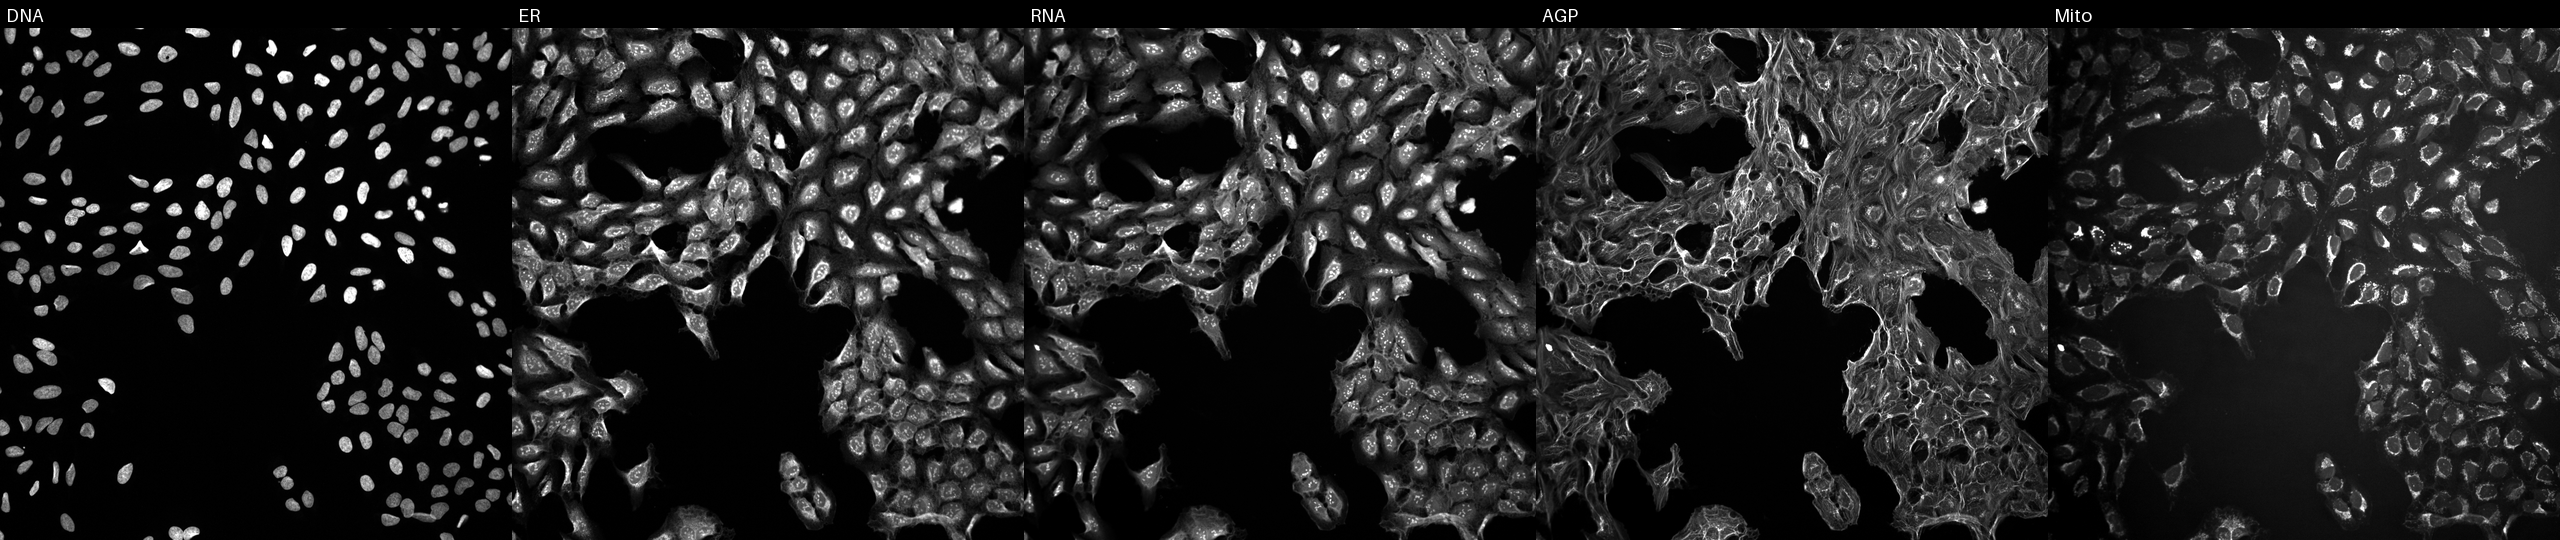
High-content fluorescence microscopy (Cell Painting). Cell line: U2OS. Perturbation: exposed to a small-molecule compound (JUMP id JCP2022_093047). The five panels, left to right, show DNA (nuclei); ER (endoplasmic reticulum); RNA (nucleoli and cytoplasmic RNA); AGP (actin cytoskeleton, Golgi, and plasma membrane); Mito (mitochondria). Source 10, plate Dest210726-160150, well N24.